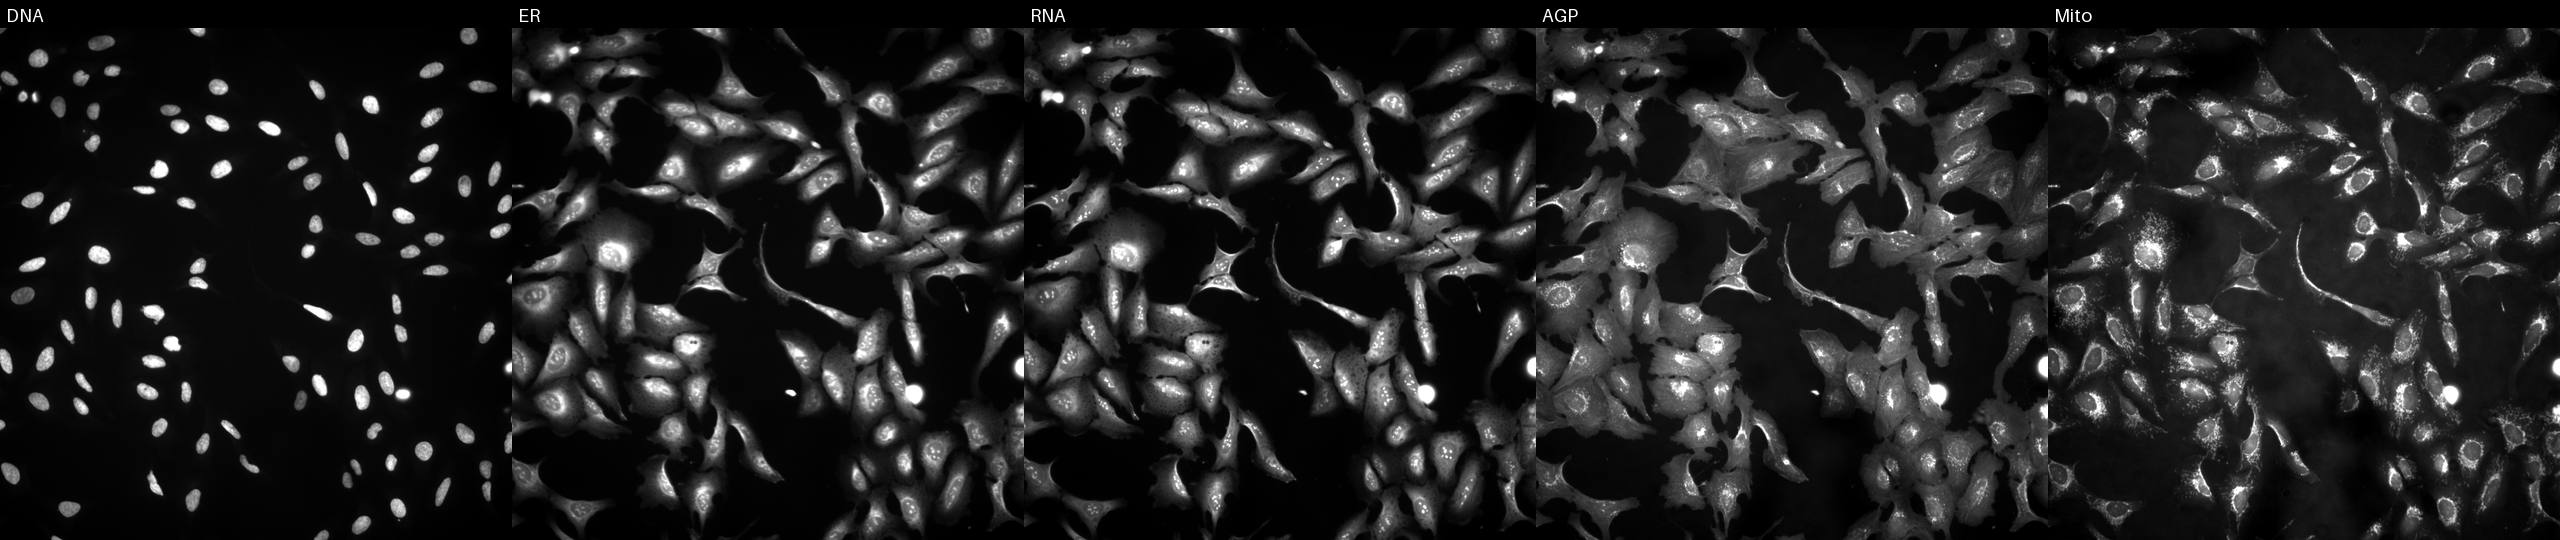
High-content fluorescence microscopy (Cell Painting). Cell line: U2OS. Perturbation: with WDR60 overexpressed (ORF) (JUMP id JCP2022_907921). Panels show, left to right, DNA, ER, RNA, AGP, and Mito. Source 4, plate BR00121543, well I07.